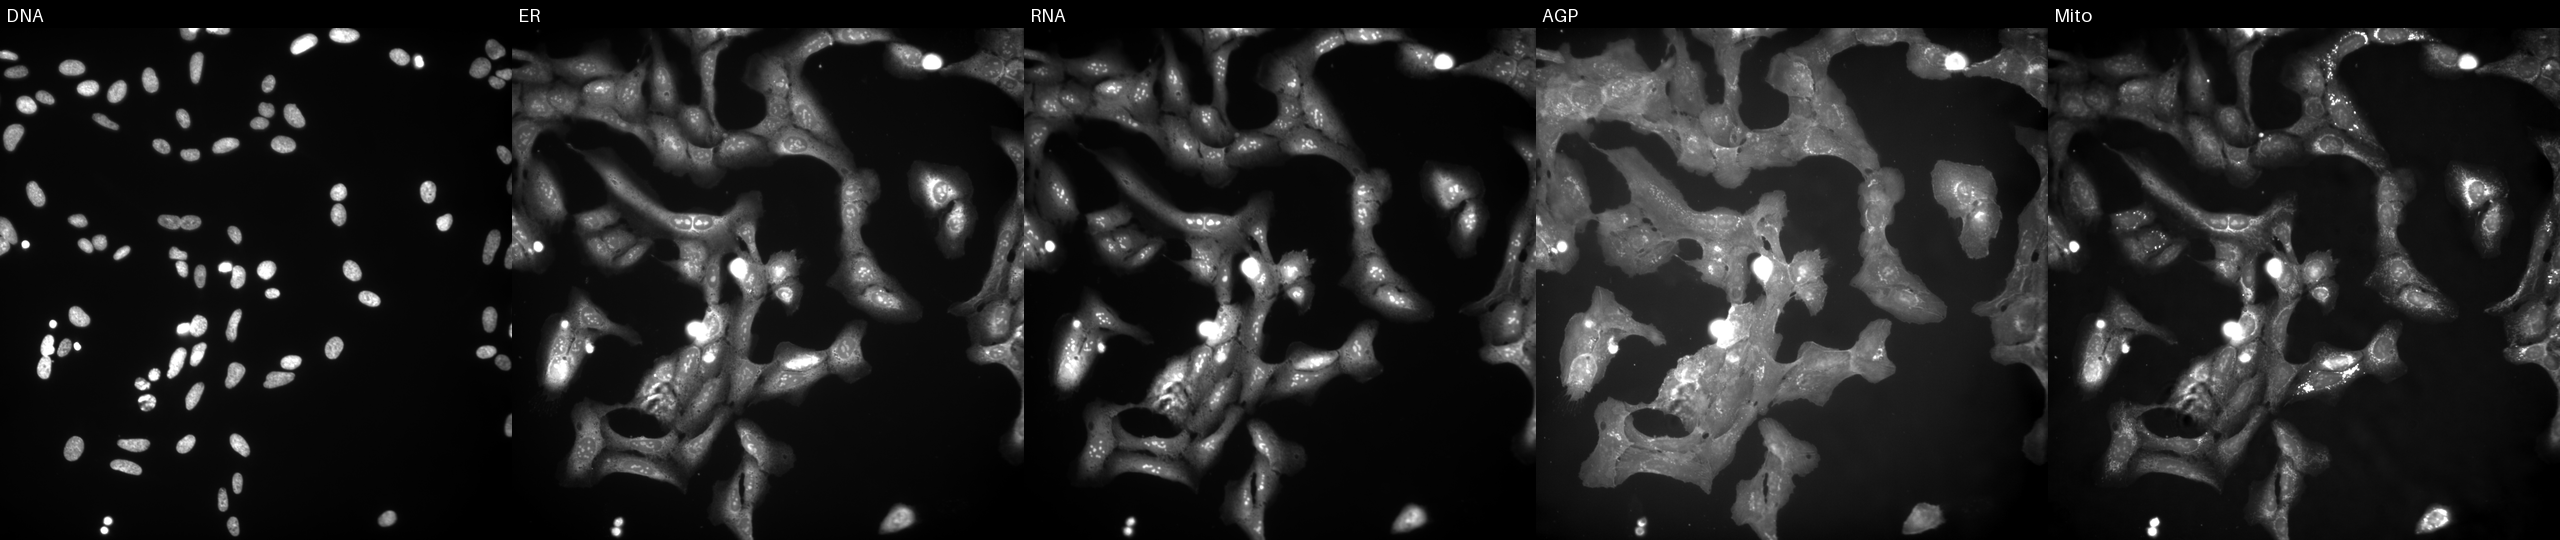
Five-channel Cell Painting image of U2OS cells perturbed with a small-molecule compound (InChIKey MOJZHZLCHIGRNF-UHFFFAOYSA-N). Channels (left→right): DNA (nuclei); ER (endoplasmic reticulum); RNA (nucleoli and cytoplasmic RNA); AGP (actin cytoskeleton, Golgi, and plasma membrane); Mito (mitochondria). Source 9, plate GR00003381, well V40.